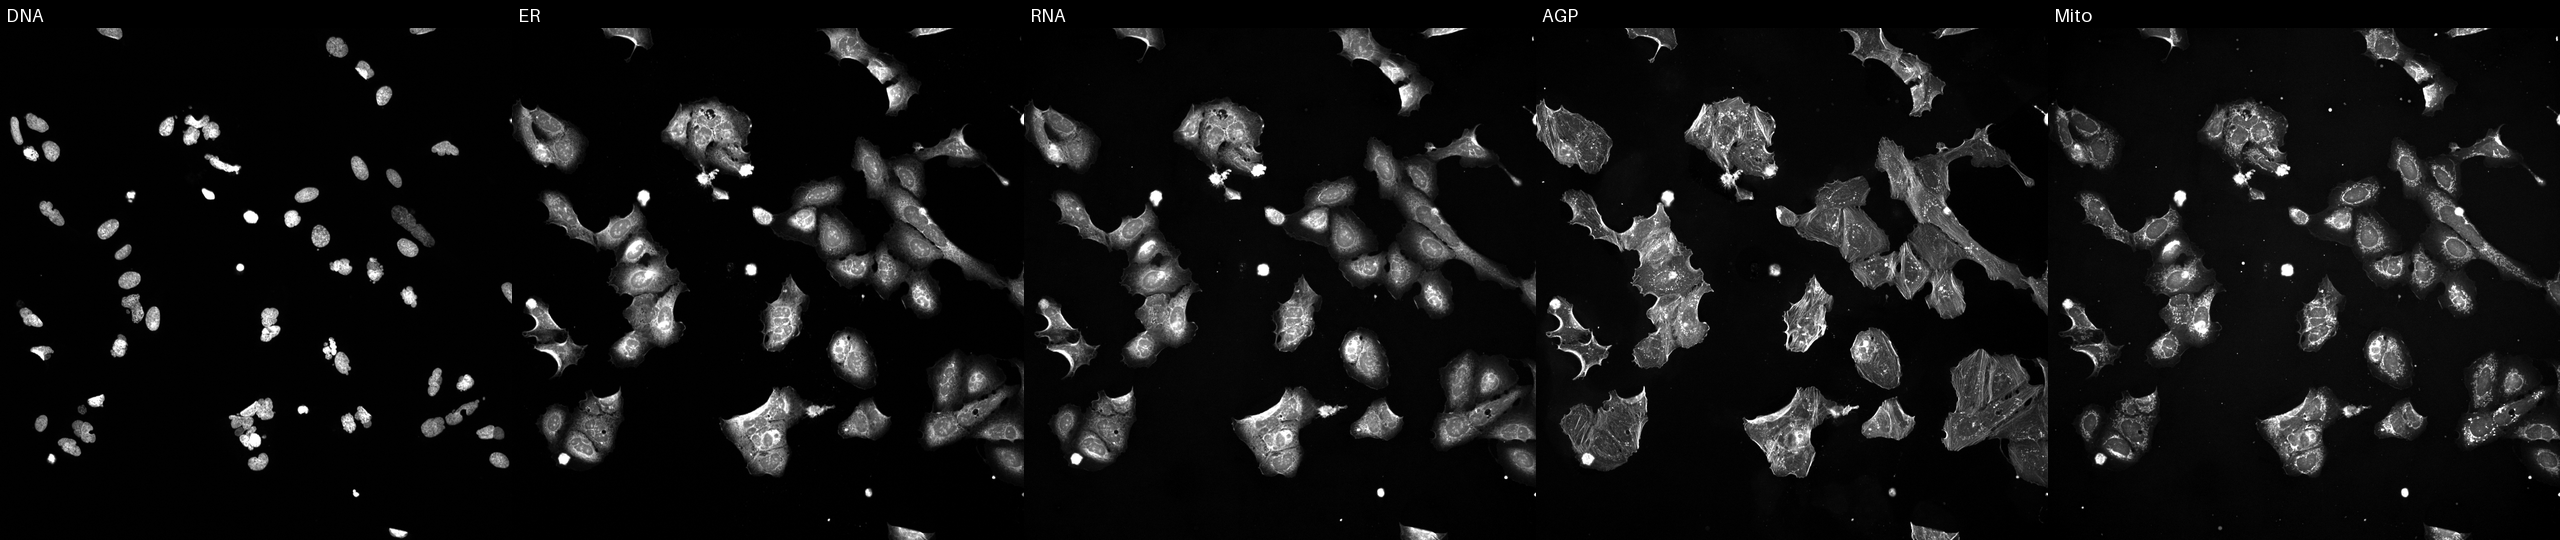
Channels (left→right): Hoechst 33342, concanavalin A, SYTO 14, phalloidin and WGA, MitoTracker. U2OS osteosarcoma cells exposed to a small-molecule compound [SMILES: N=c1cc(C(F)(F)F)c(-c2cc(N3CCOCC3)nc(N3CCOCC3)n2)c[nH]1] (JUMP id JCP2022_013856). Cell Painting assay, JUMP-CP dataset.